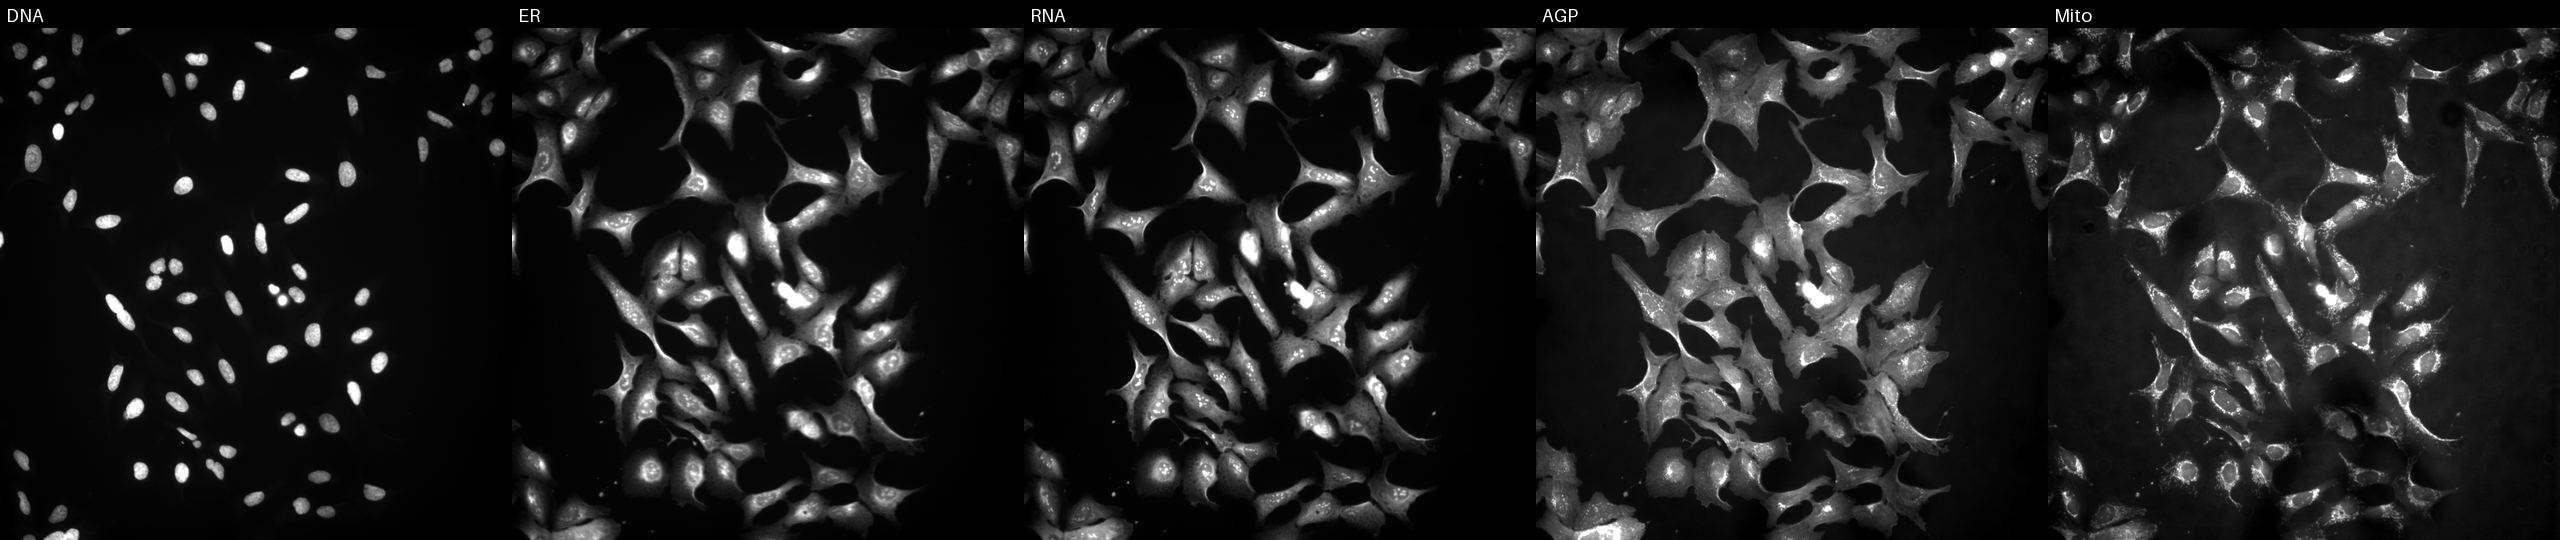
This image strip shows the five Cell Painting channels for a single field of U2OS cells expressing HcRed (ORF negative control) (JUMP id JCP2022_915129). Panels show, left to right, DNA, ER, RNA, AGP, and Mito.